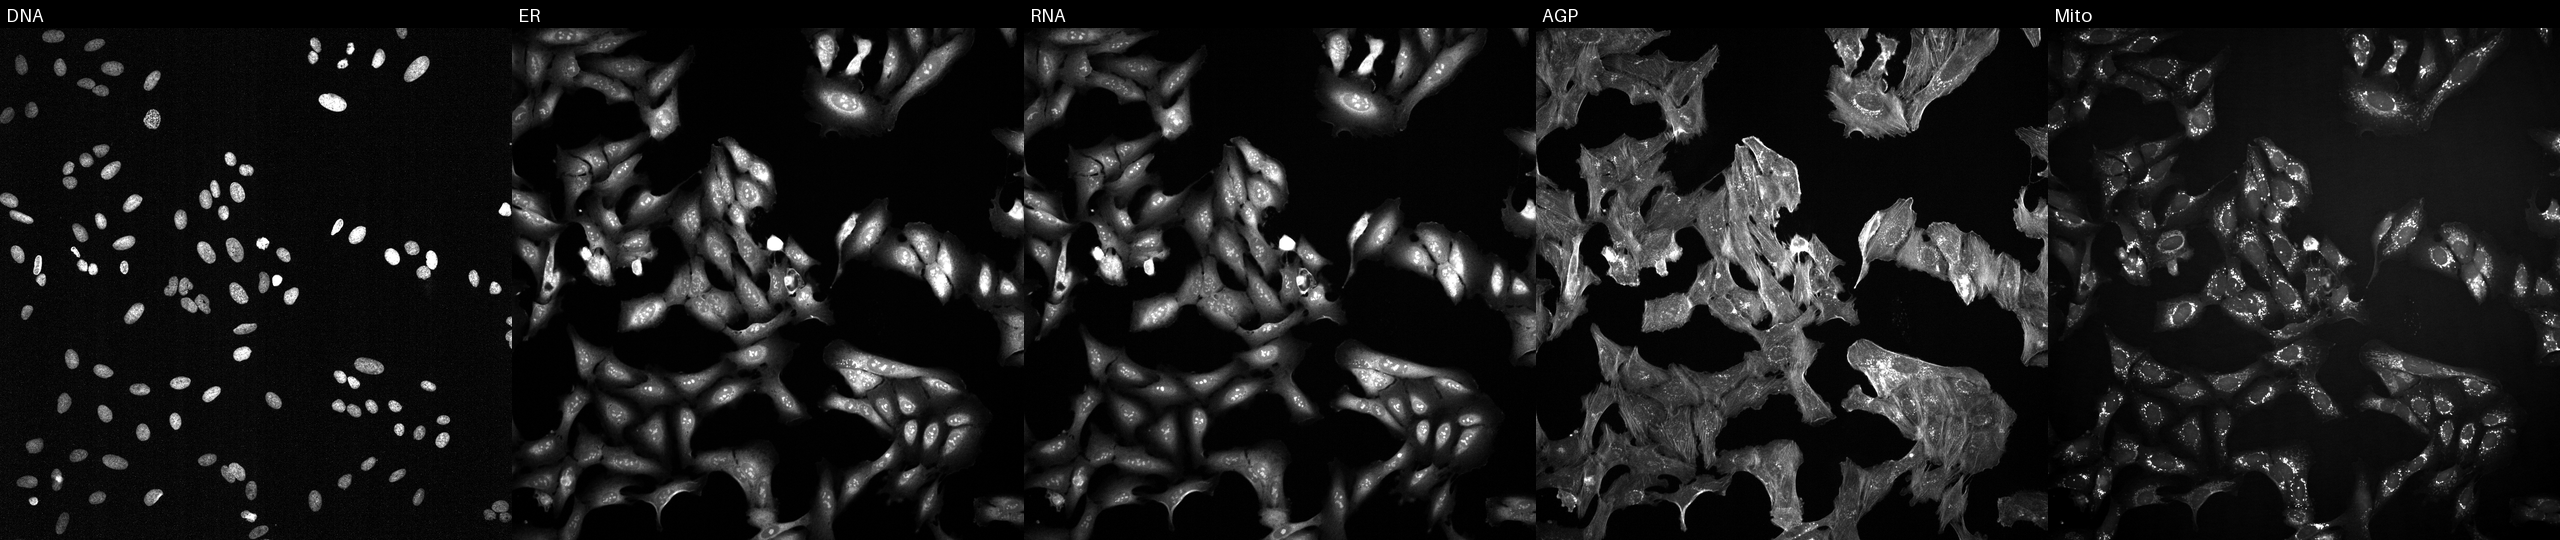
This image strip shows the five Cell Painting channels for a single field of U2OS cells exposed to a small-molecule compound (InChIKey VSWDORGPIHIGNW-UHFFFAOYSA-N) (JUMP id JCP2022_096067). From left to right: DNA (nuclei); ER (endoplasmic reticulum); RNA (nucleoli and cytoplasmic RNA); AGP (actin cytoskeleton, Golgi, and plasma membrane); Mito (mitochondria). Source 2, plate 1053599503, well P19.